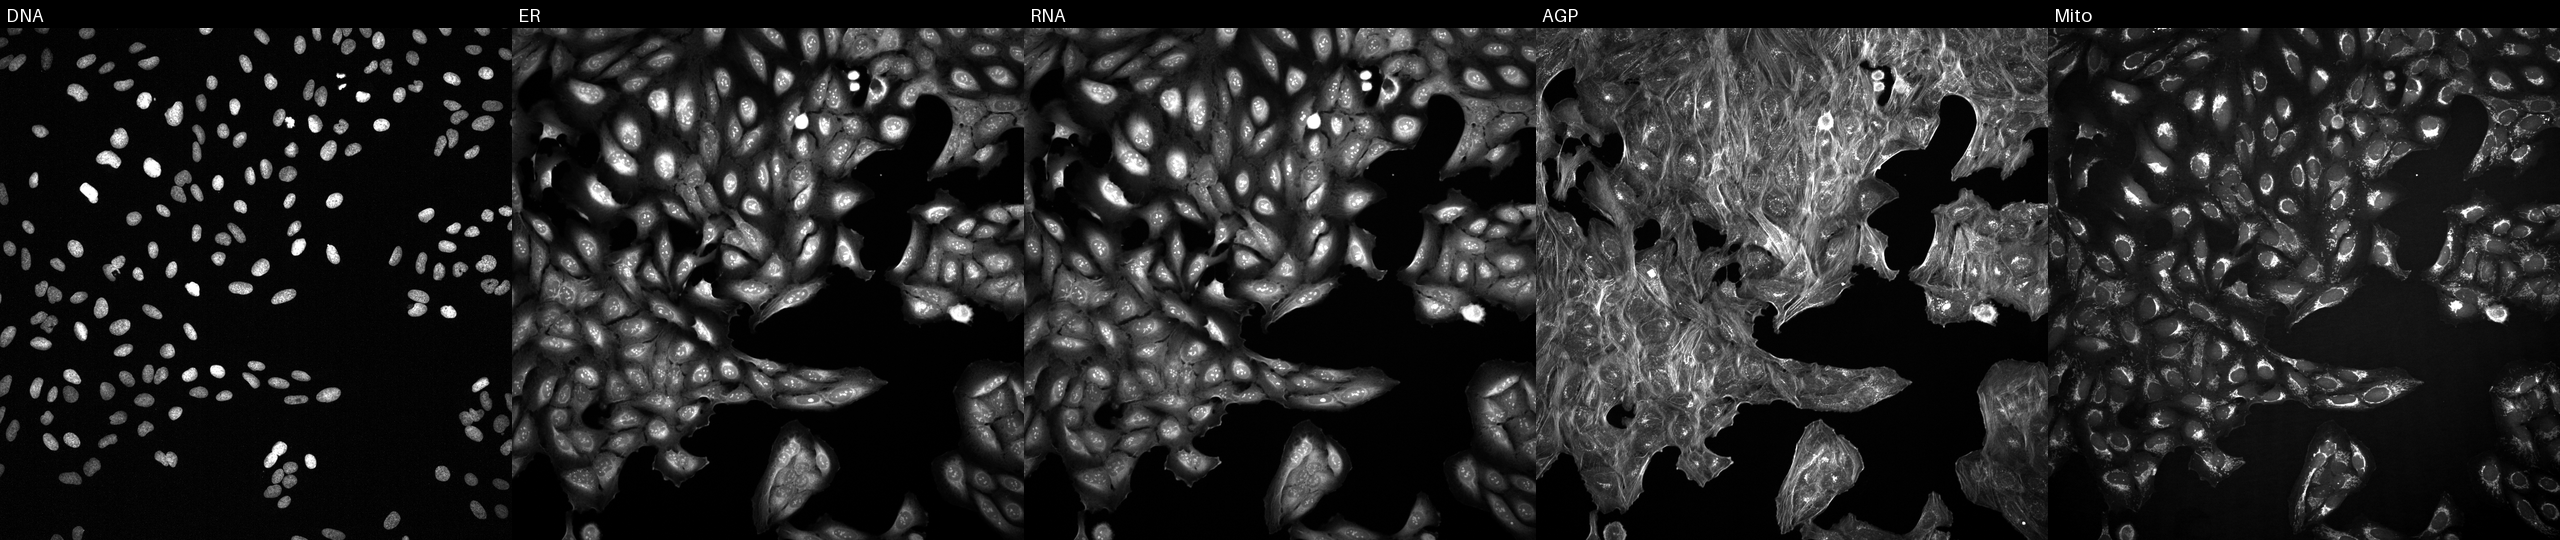
JUMP Cell Painting — COMPOUND plate. U2OS cells perturbed with a small-molecule compound (InChIKey IXLLXYFRRMEMTA-UHFFFAOYSA-N). Channels (left→right): DNA (nuclei); ER (endoplasmic reticulum); RNA (nucleoli and cytoplasmic RNA); AGP (actin cytoskeleton, Golgi, and plasma membrane); Mito (mitochondria).